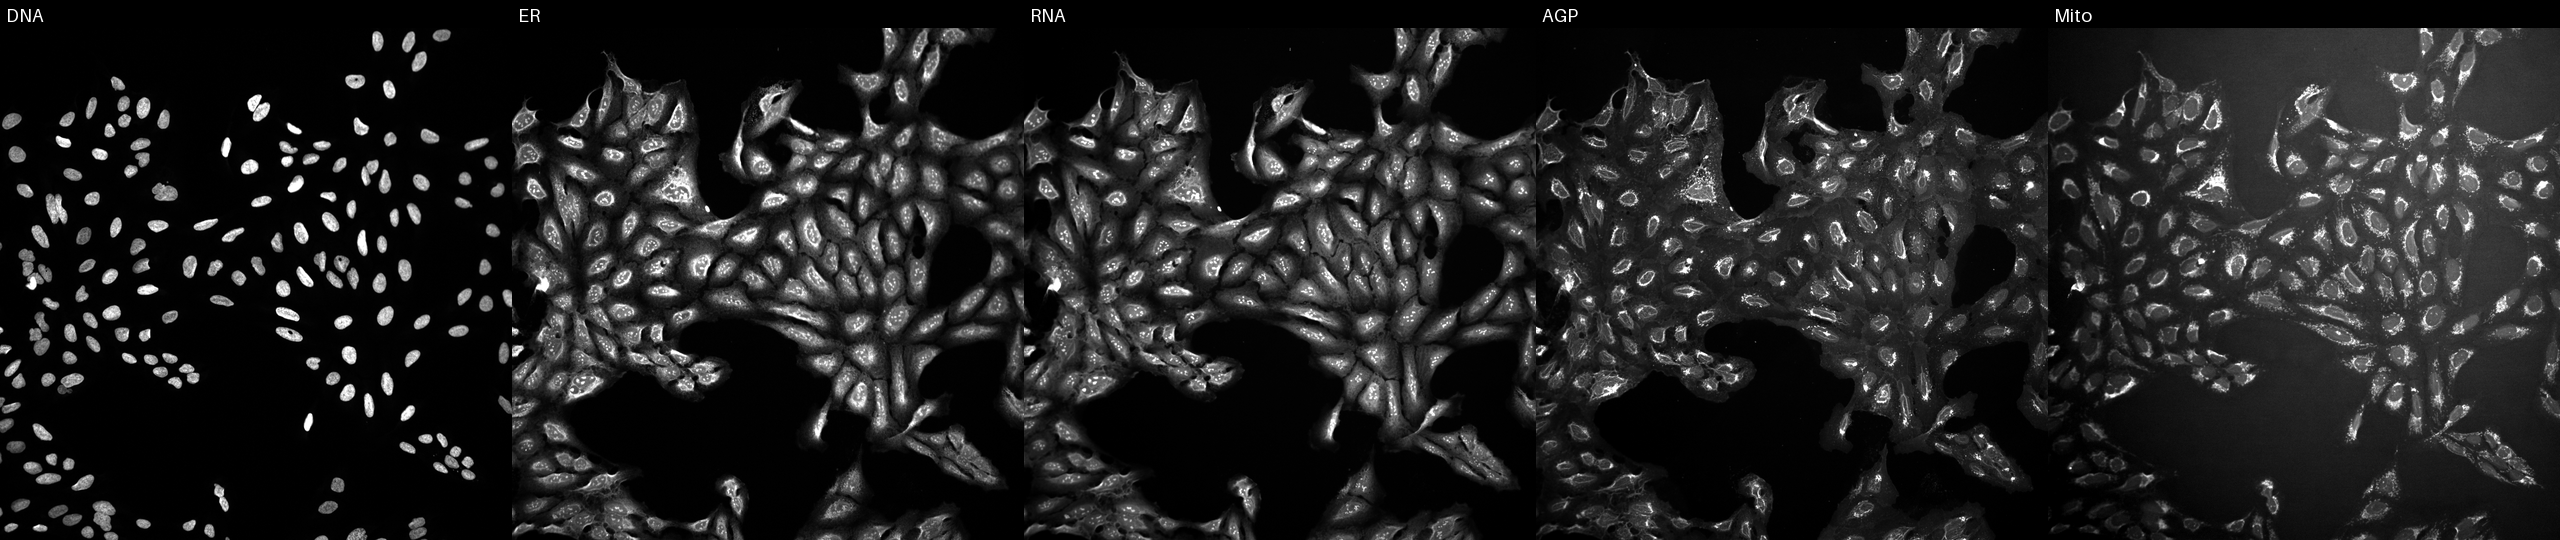
Five-channel Cell Painting image of U2OS cells treated with a small-molecule compound. From left to right: DNA (nuclei); ER (endoplasmic reticulum); RNA (nucleoli and cytoplasmic RNA); AGP (actin cytoskeleton, Golgi, and plasma membrane); Mito (mitochondria).